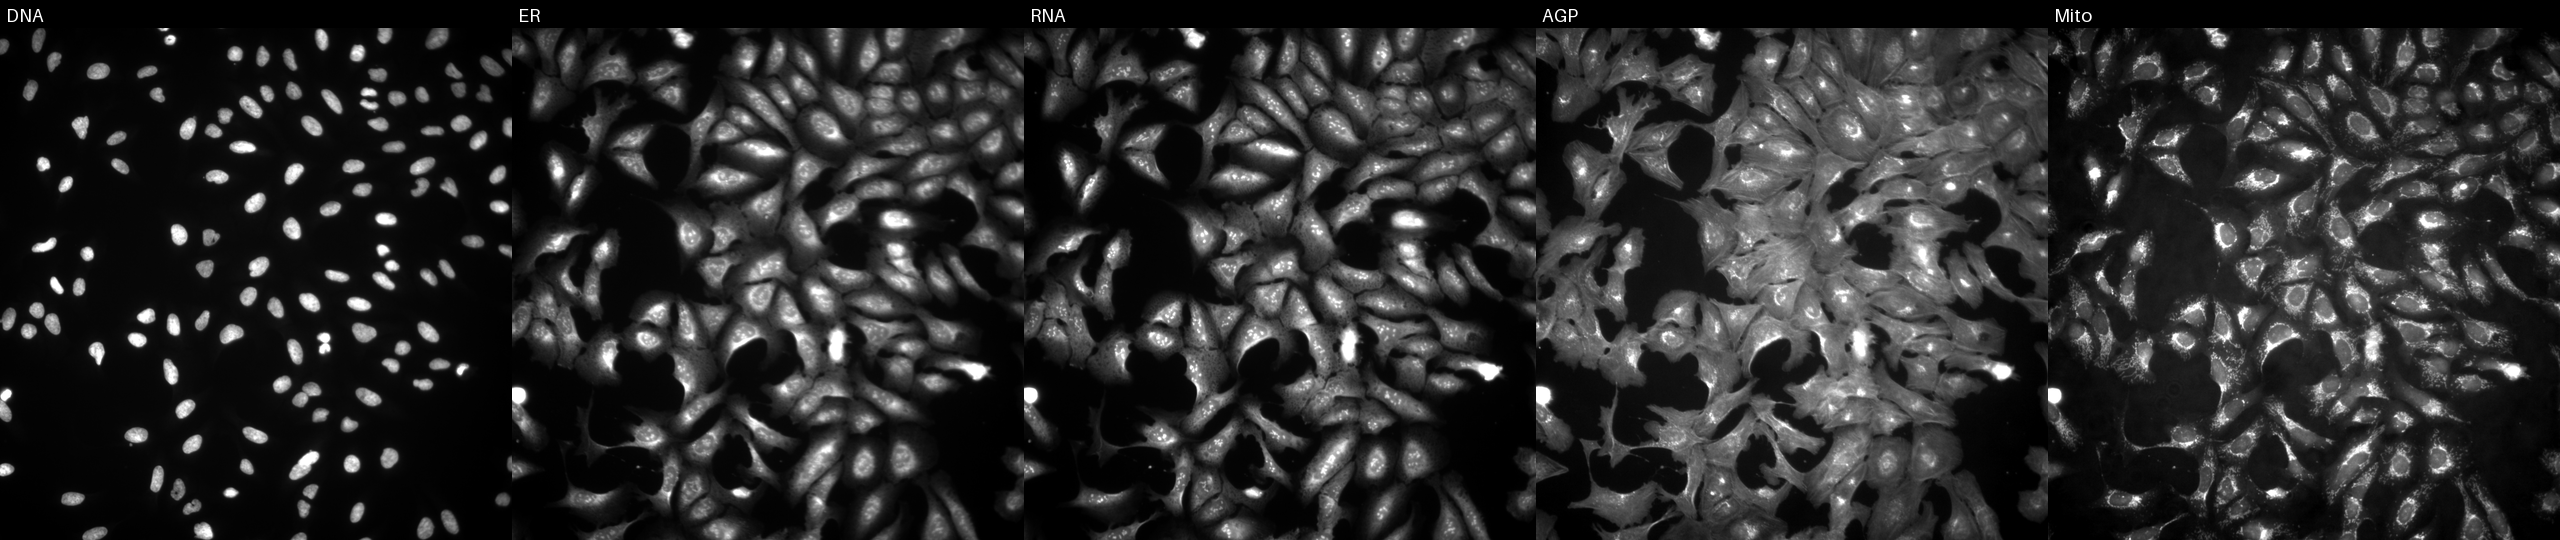
JUMP Cell Painting — ORF plate. U2OS cells with MPIG6B overexpressed (ORF) (JUMP id JCP2022_908440). From left to right: DNA (nuclei); ER (endoplasmic reticulum); RNA (nucleoli and cytoplasmic RNA); AGP (actin cytoskeleton, Golgi, and plasma membrane); Mito (mitochondria).